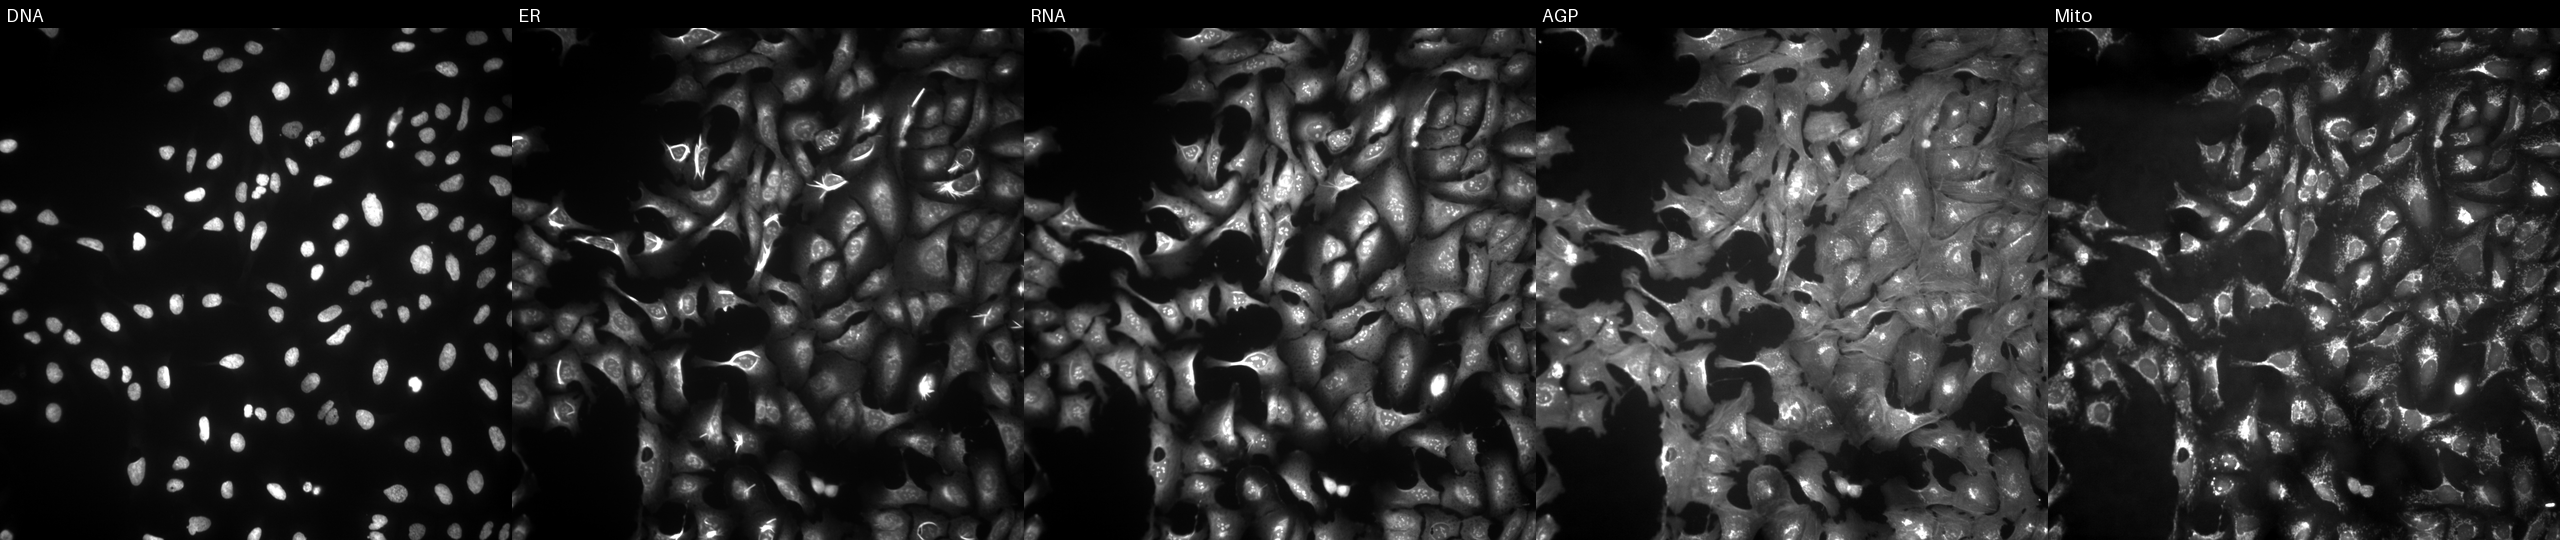
JUMP Cell Painting — ORF plate. U2OS cells transduced with an ORF construct for NEU1. Panels show, left to right, Hoechst 33342, concanavalin A, SYTO 14, phalloidin and WGA, MitoTracker.